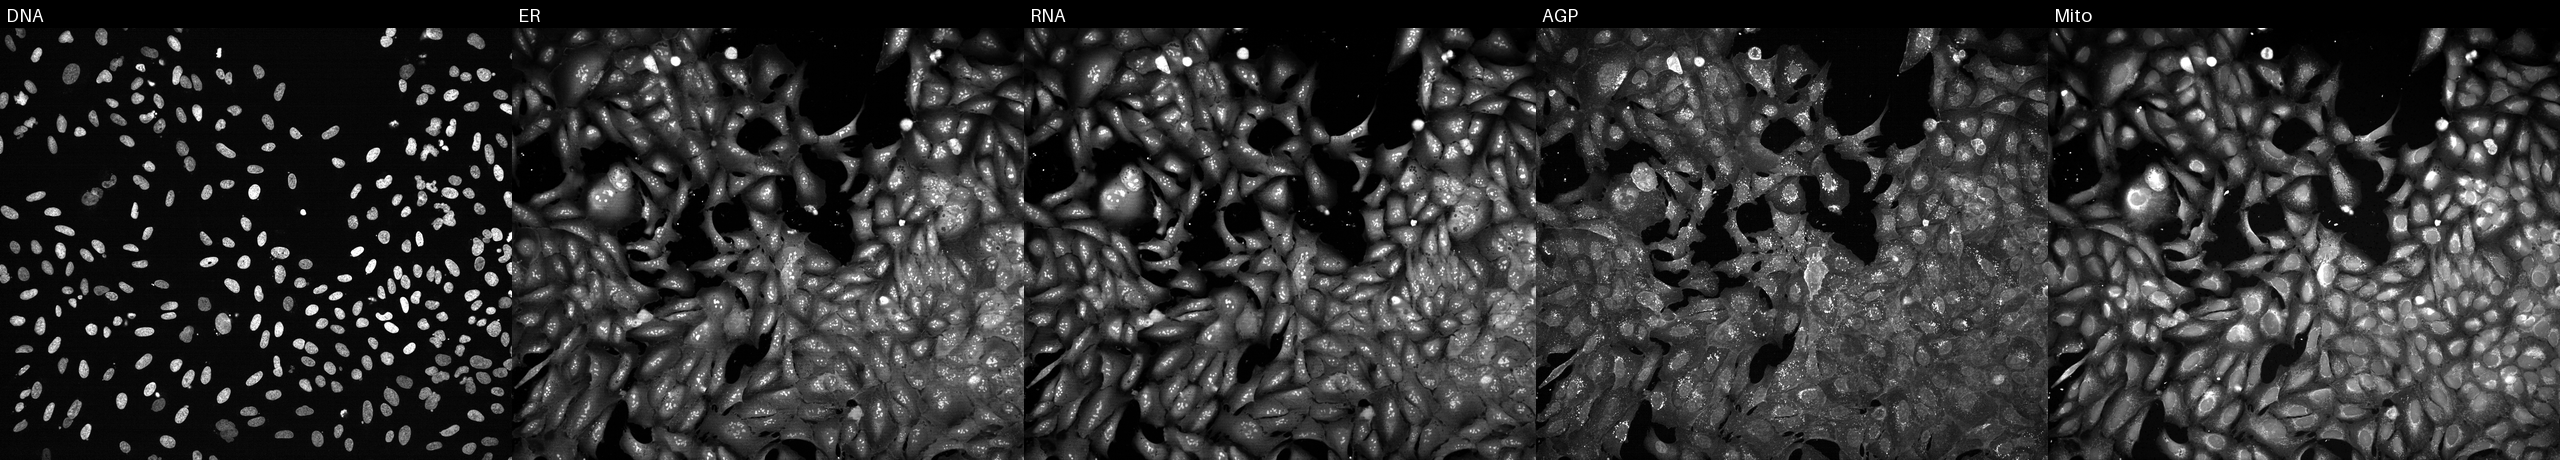
The five panels, left to right, show DNA (nuclei); ER (endoplasmic reticulum); RNA (nucleoli and cytoplasmic RNA); AGP (actin cytoskeleton, Golgi, and plasma membrane); Mito (mitochondria). U2OS osteosarcoma cells following CRISPR knockout of TNPO1 (JUMP id JCP2022_807186). Cell Painting assay, JUMP-CP dataset.